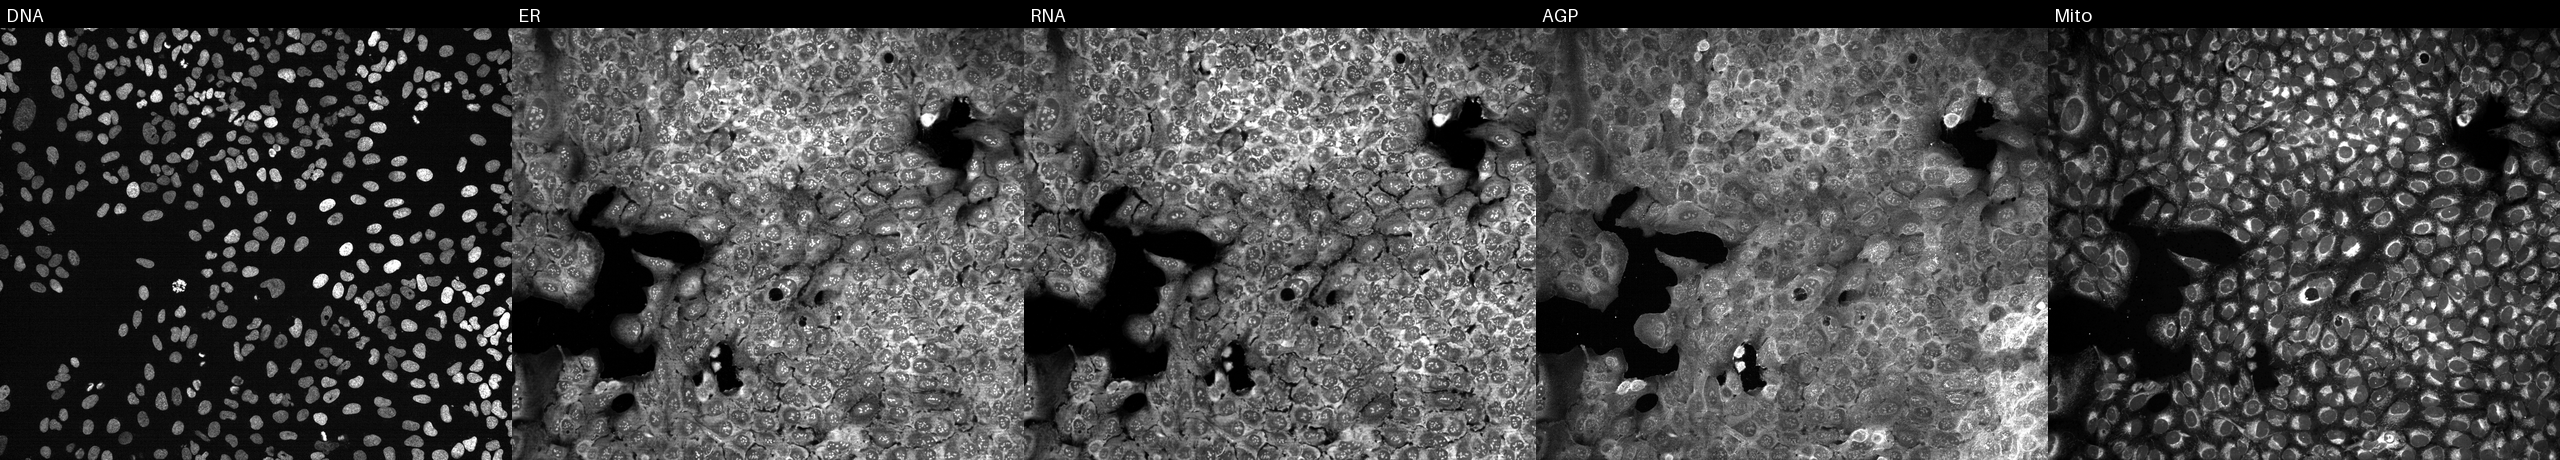
High-content fluorescence microscopy (Cell Painting). Cell line: U2OS. Perturbation: with SLC13A3 knocked out by CRISPR. From left to right: DNA, ER, RNA, AGP, and Mito.